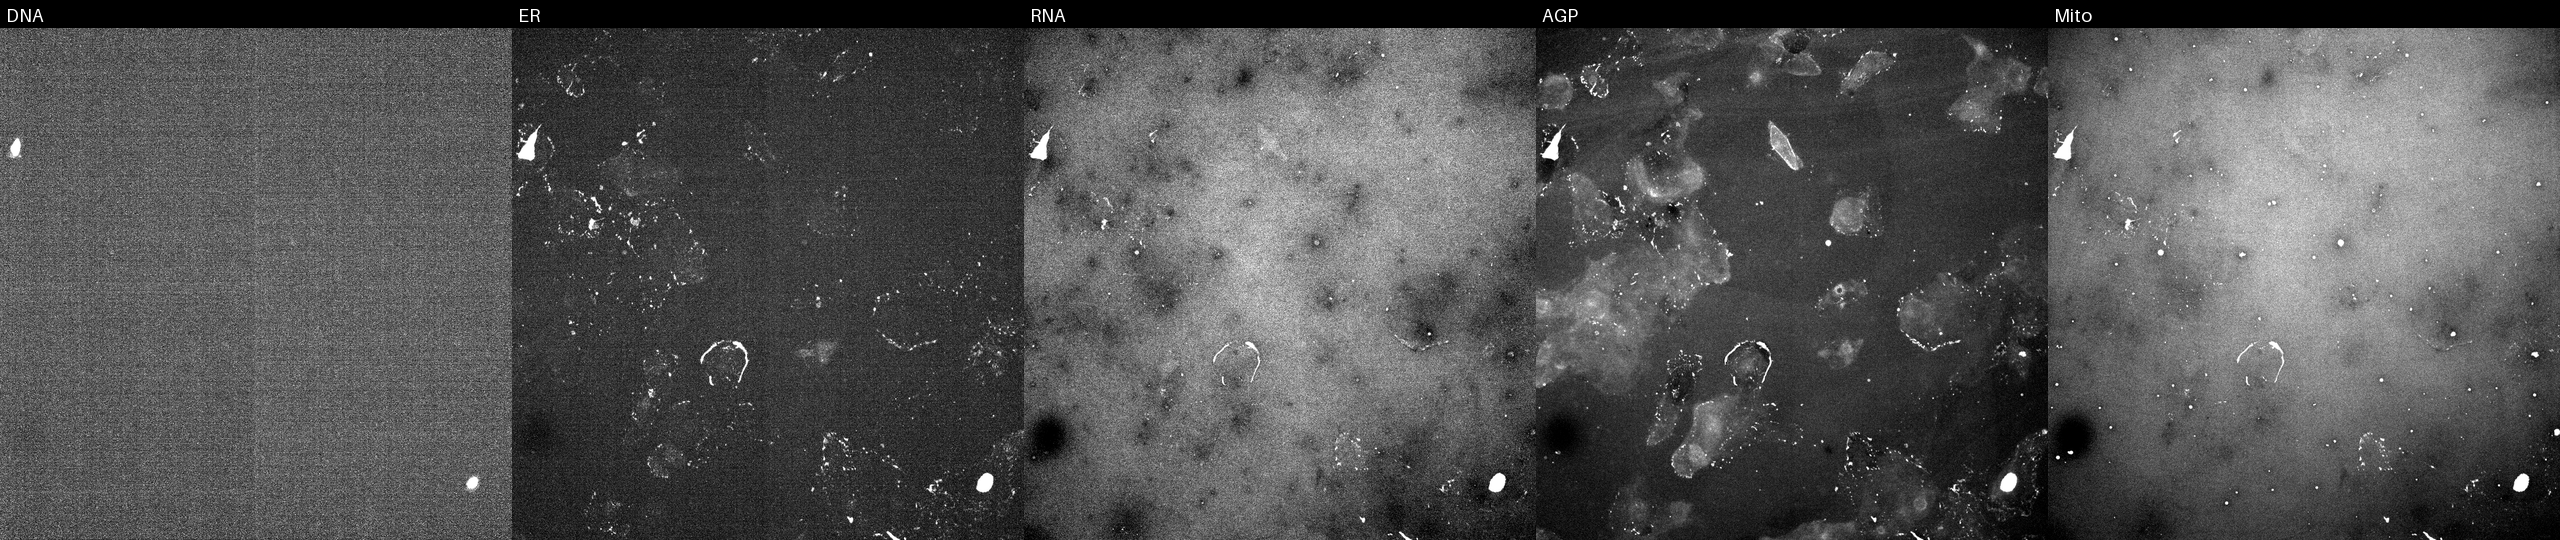
This image strip shows the five Cell Painting channels for a single field of U2OS cells perturbed with a small-molecule compound (InChIKey DUKQPWDVIZDABV-UHFFFAOYSA-N) [SMILES: O=C1C(=NCCN2CCOCC2)C(Cl)C(=O)c2cccnc21]. From left to right: Hoechst 33342, concanavalin A, SYTO 14, phalloidin and WGA, MitoTracker.